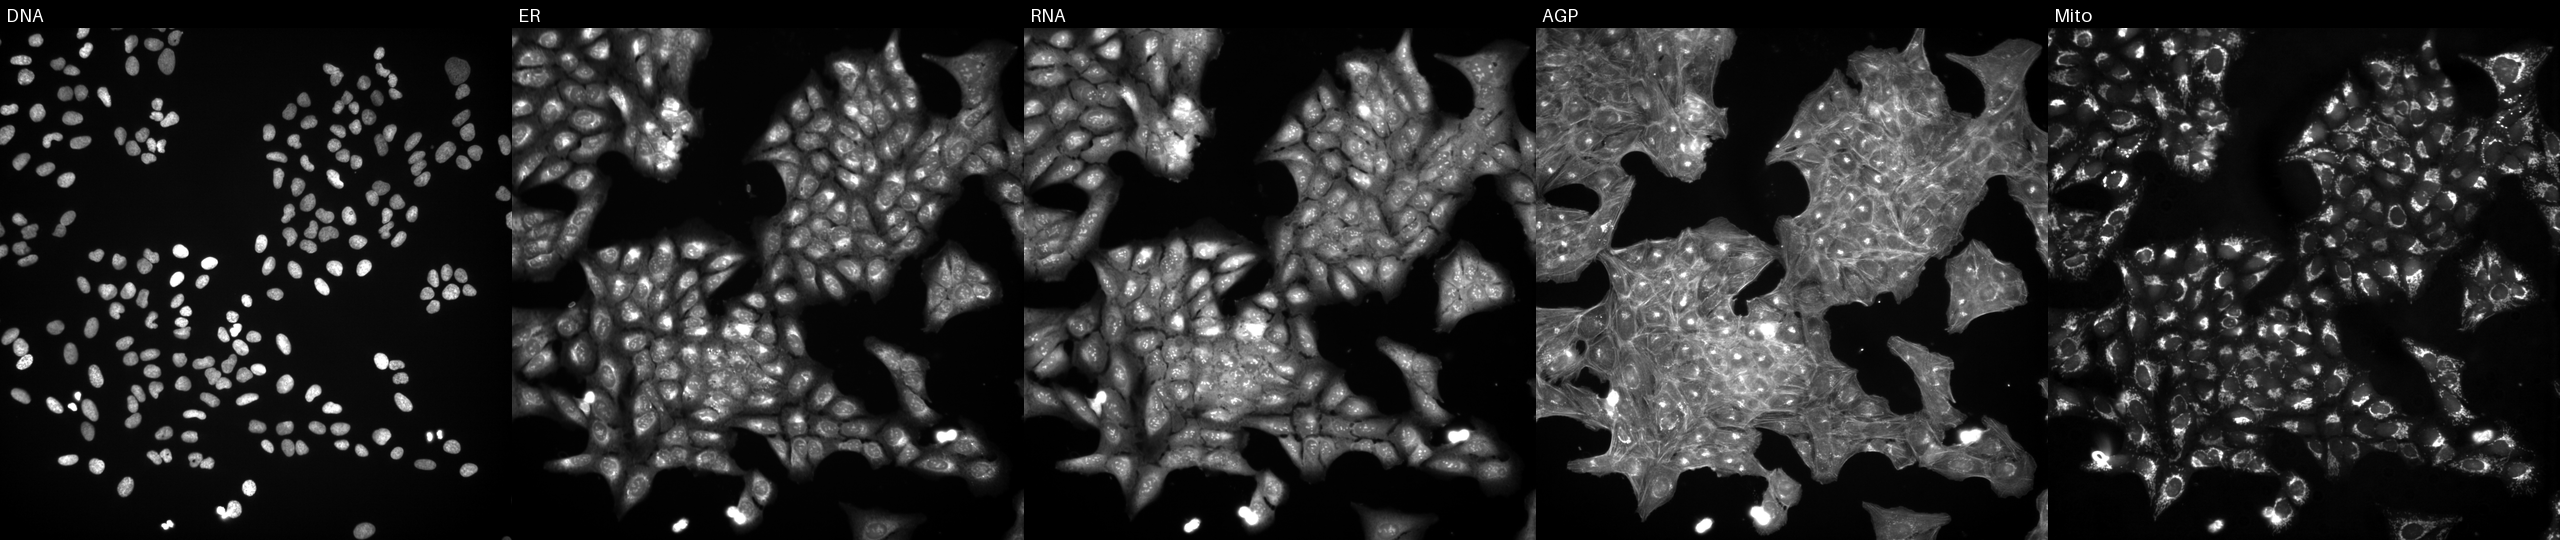
Five-channel Cell Painting image of U2OS cells treated with a small-molecule compound (InChIKey LRRMQNGSYOUANY-UHFFFAOYSA-N). Panels show, left to right, DNA, ER, RNA, AGP, and Mito.